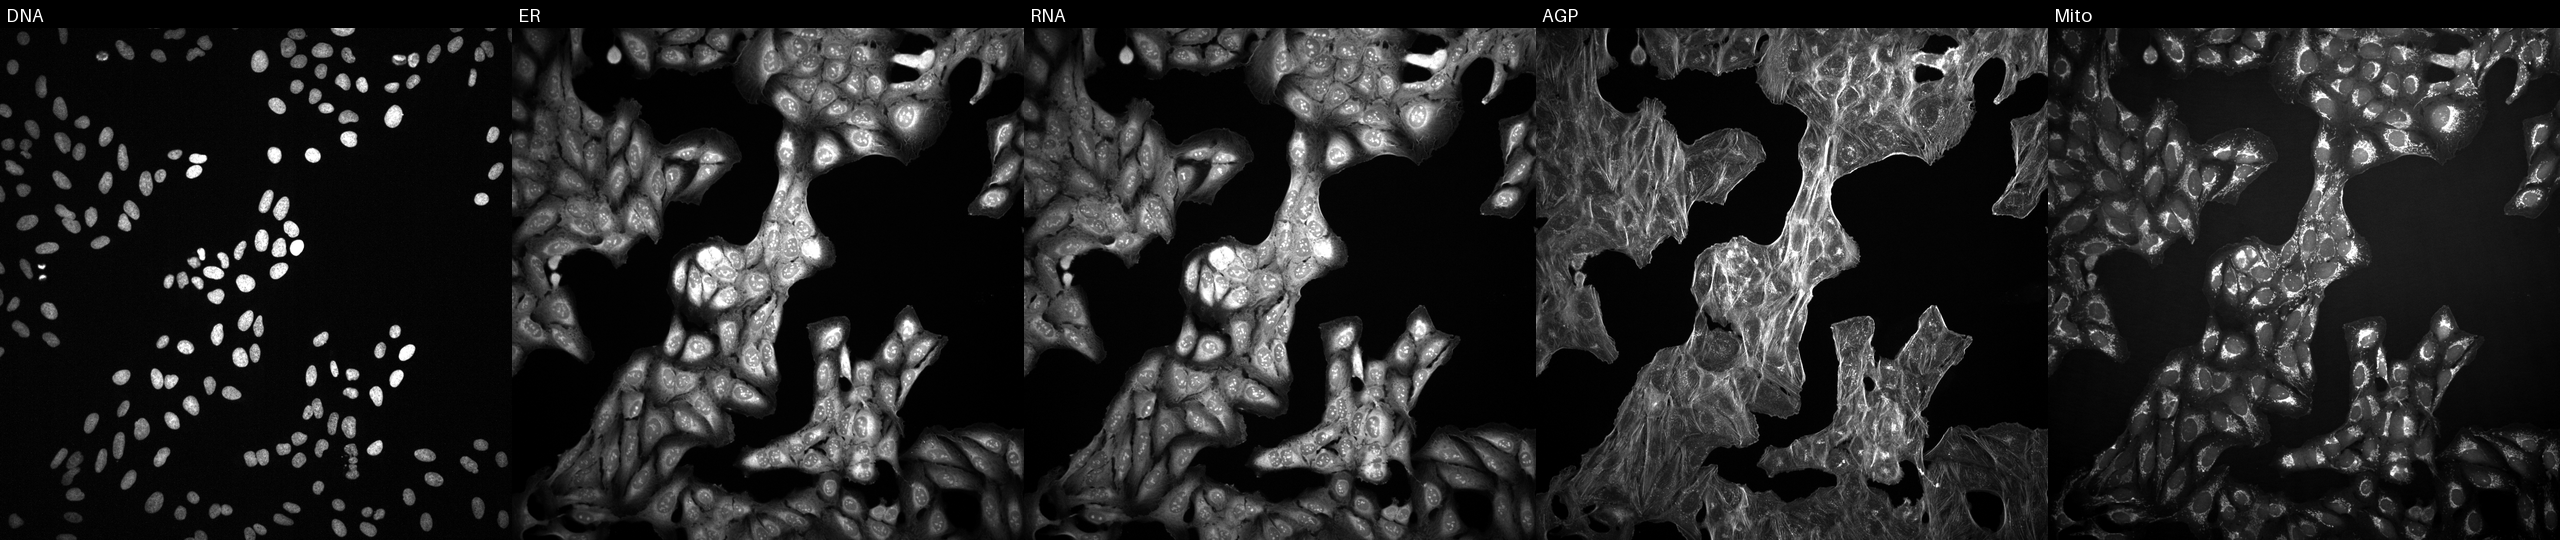
The five panels, left to right, show Hoechst 33342, concanavalin A, SYTO 14, phalloidin and WGA, MitoTracker. U2OS osteosarcoma cells exposed to DMSO alone as a negative control (JUMP id JCP2022_033924). Cell Painting assay, JUMP-CP dataset. Source 2, plate 1053597936, well F05.